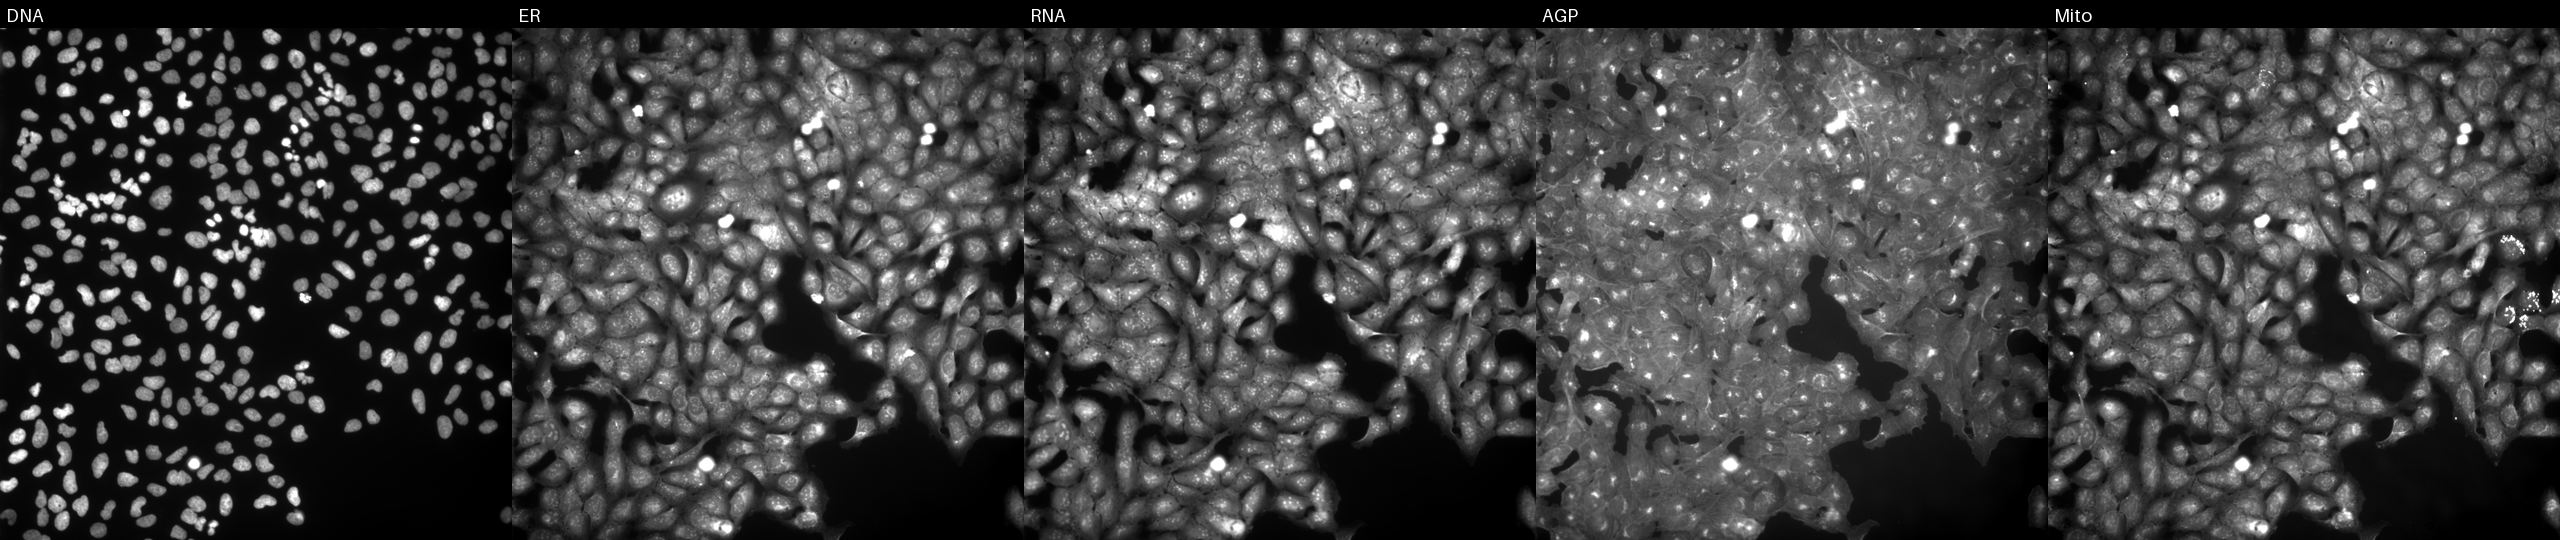
This image strip shows the five Cell Painting channels for a single field of U2OS cells treated with NVS-PAK1-1 (positive-control compound). Panels show, left to right, DNA, ER, RNA, AGP, and Mito.